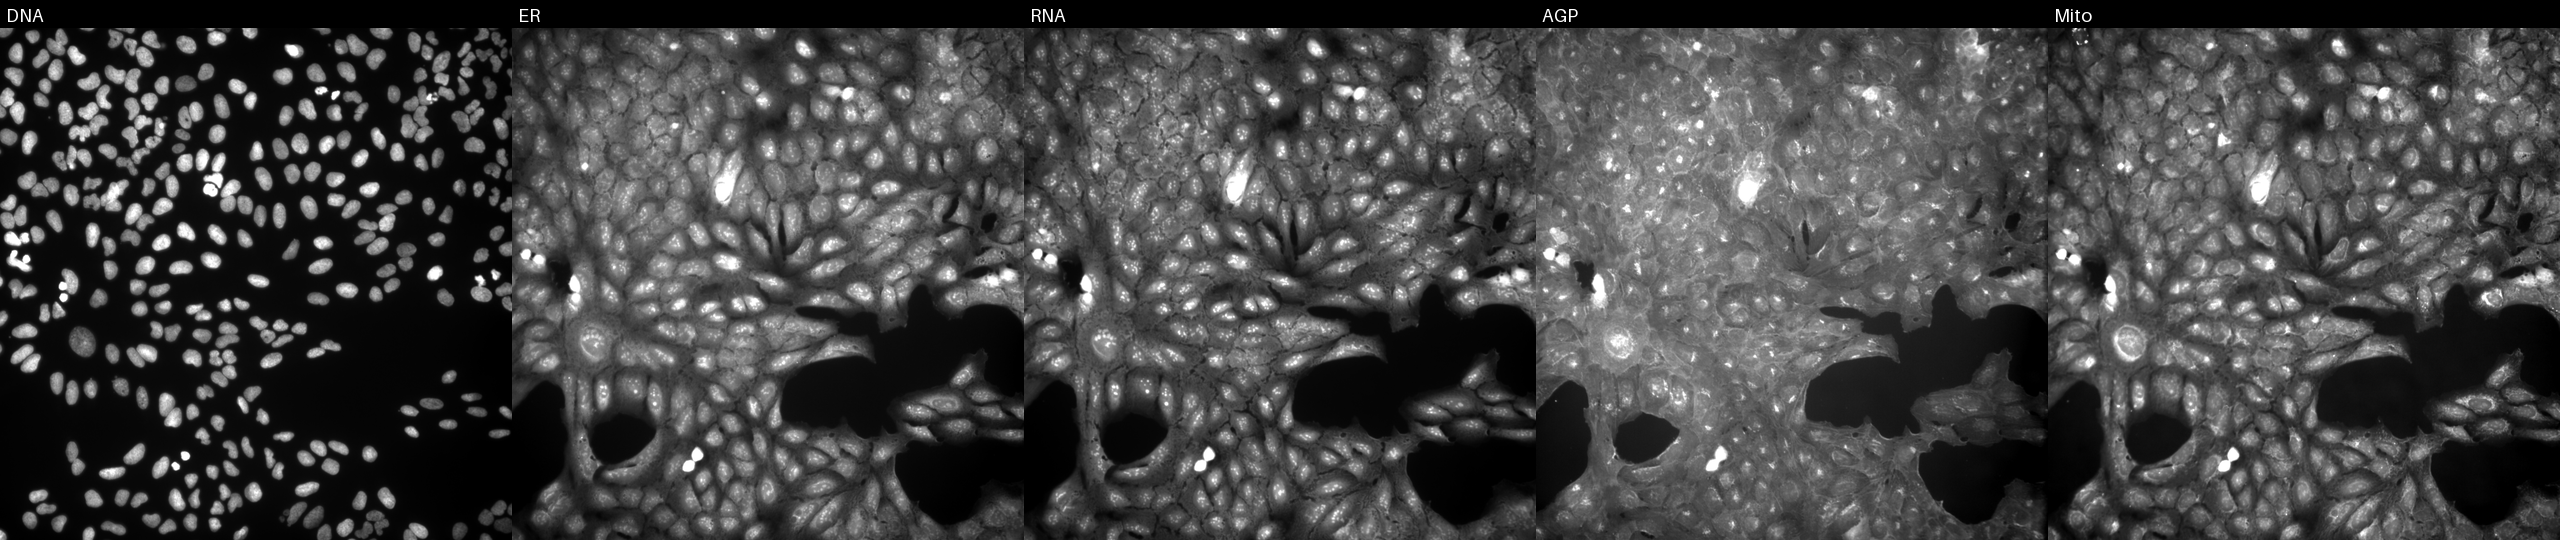
Five-channel Cell Painting image of U2OS cells perturbed with a small-molecule compound (JUMP id JCP2022_068684). The five panels, left to right, show Hoechst 33342, concanavalin A, SYTO 14, phalloidin and WGA, MitoTracker. Source 9, plate GR00003381, well I39.